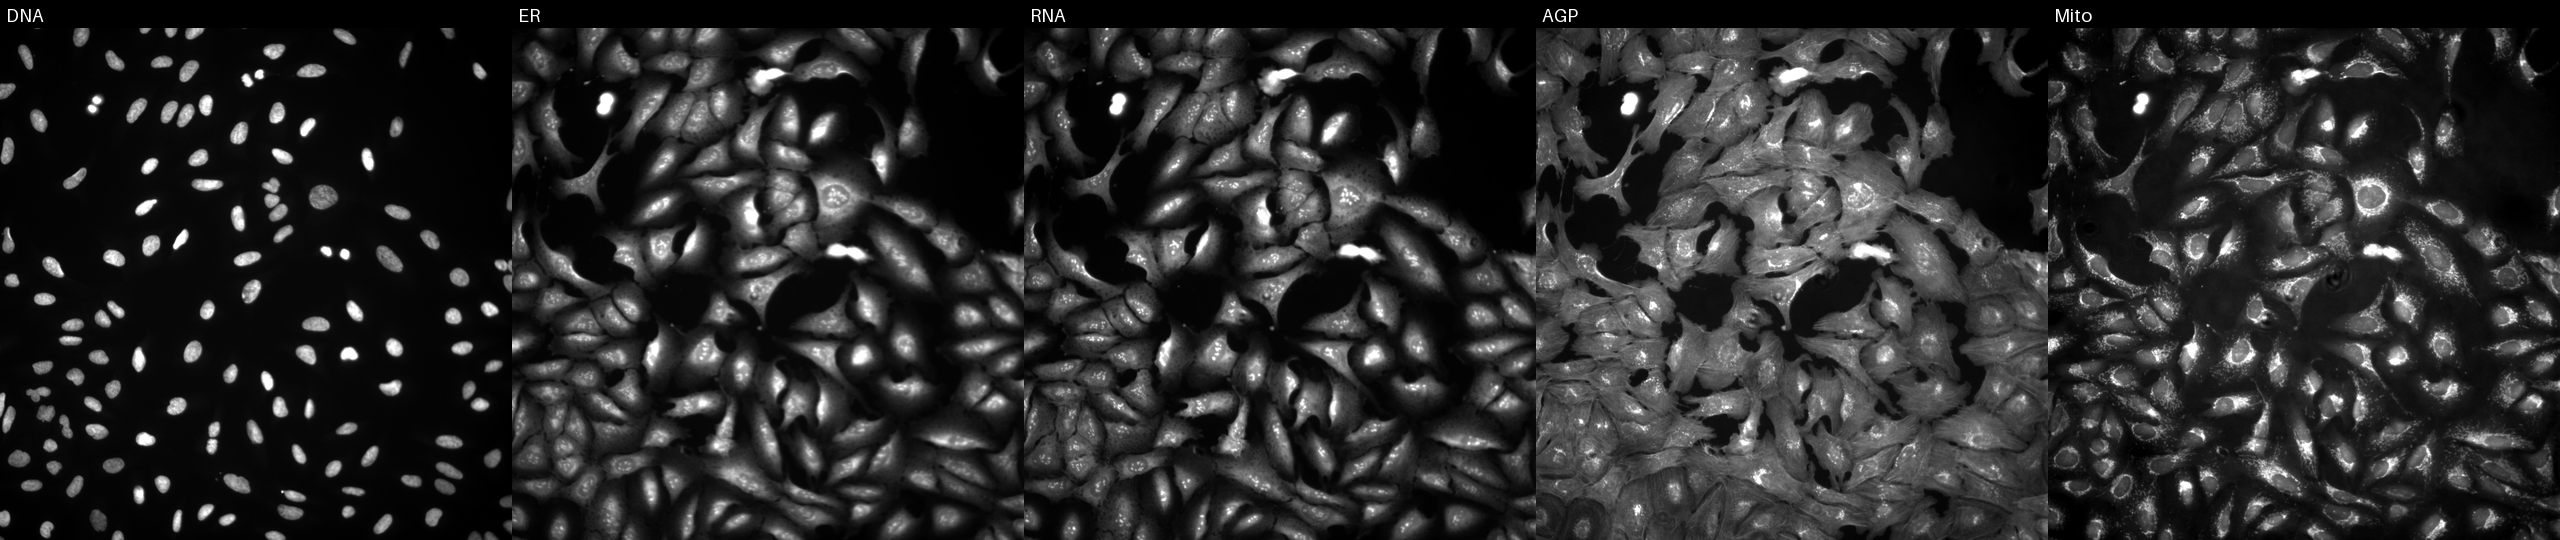
High-content fluorescence microscopy (Cell Painting). Cell line: U2OS. Perturbation: transduced with an ORF construct for DIRC1. Panels show, left to right, DNA, ER, RNA, AGP, and Mito. Source 4, plate BR00124784, well P15.